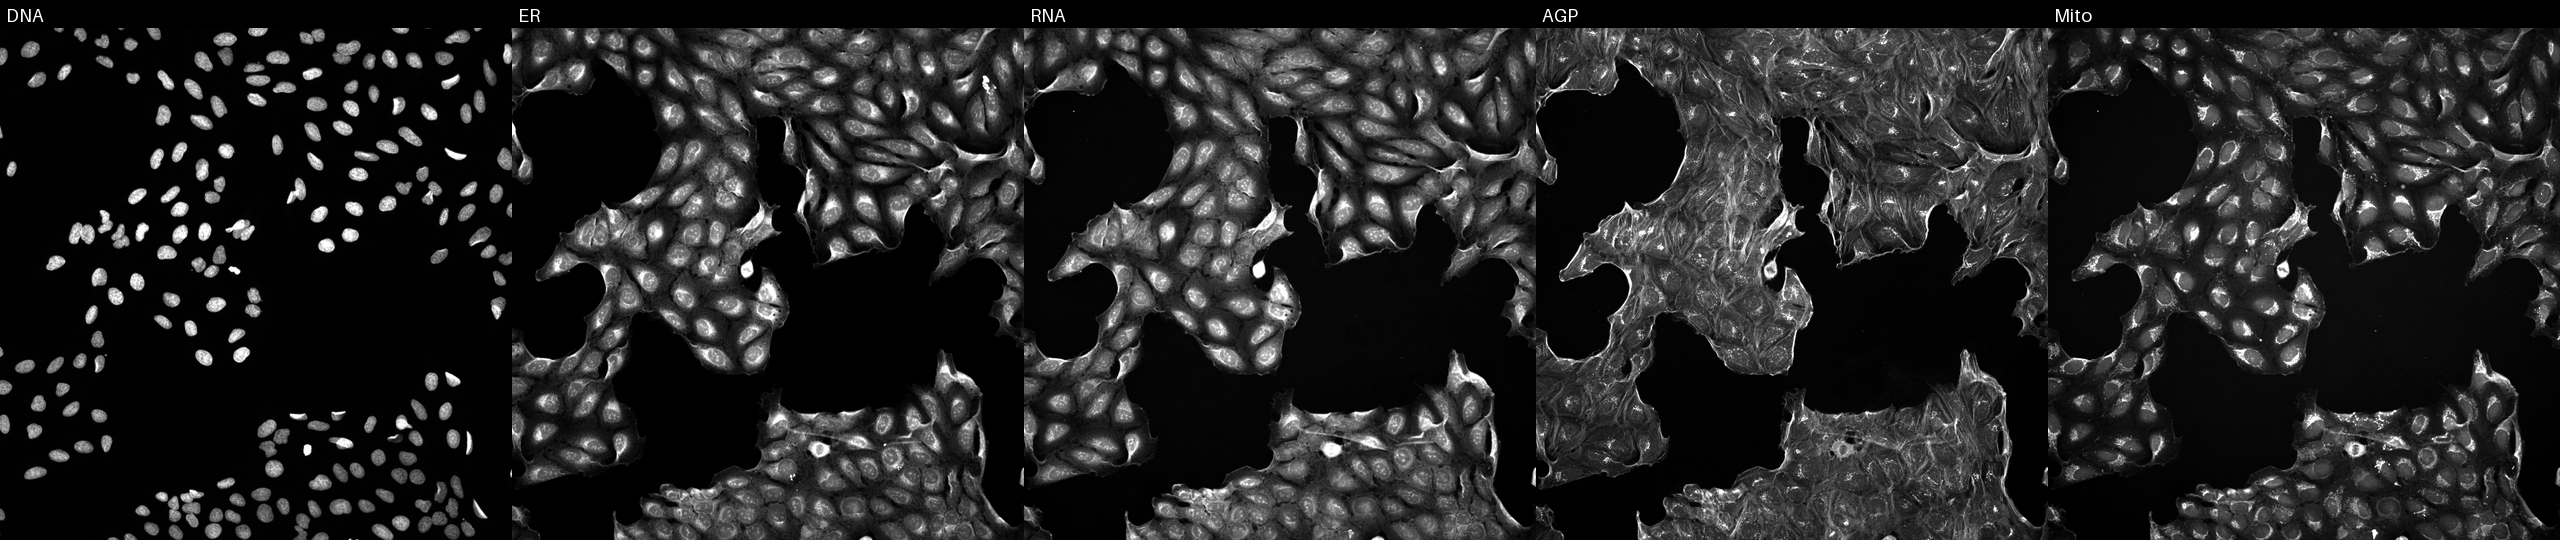
Five-channel Cell Painting image of U2OS cells treated with a small-molecule compound (InChIKey NUKYPUAOHBNCPY-UHFFFAOYSA-N) (JUMP id JCP2022_061437). Channels (left→right): Hoechst 33342, concanavalin A, SYTO 14, phalloidin and WGA, MitoTracker. Source 5, plate ACPJUM051, well B18.